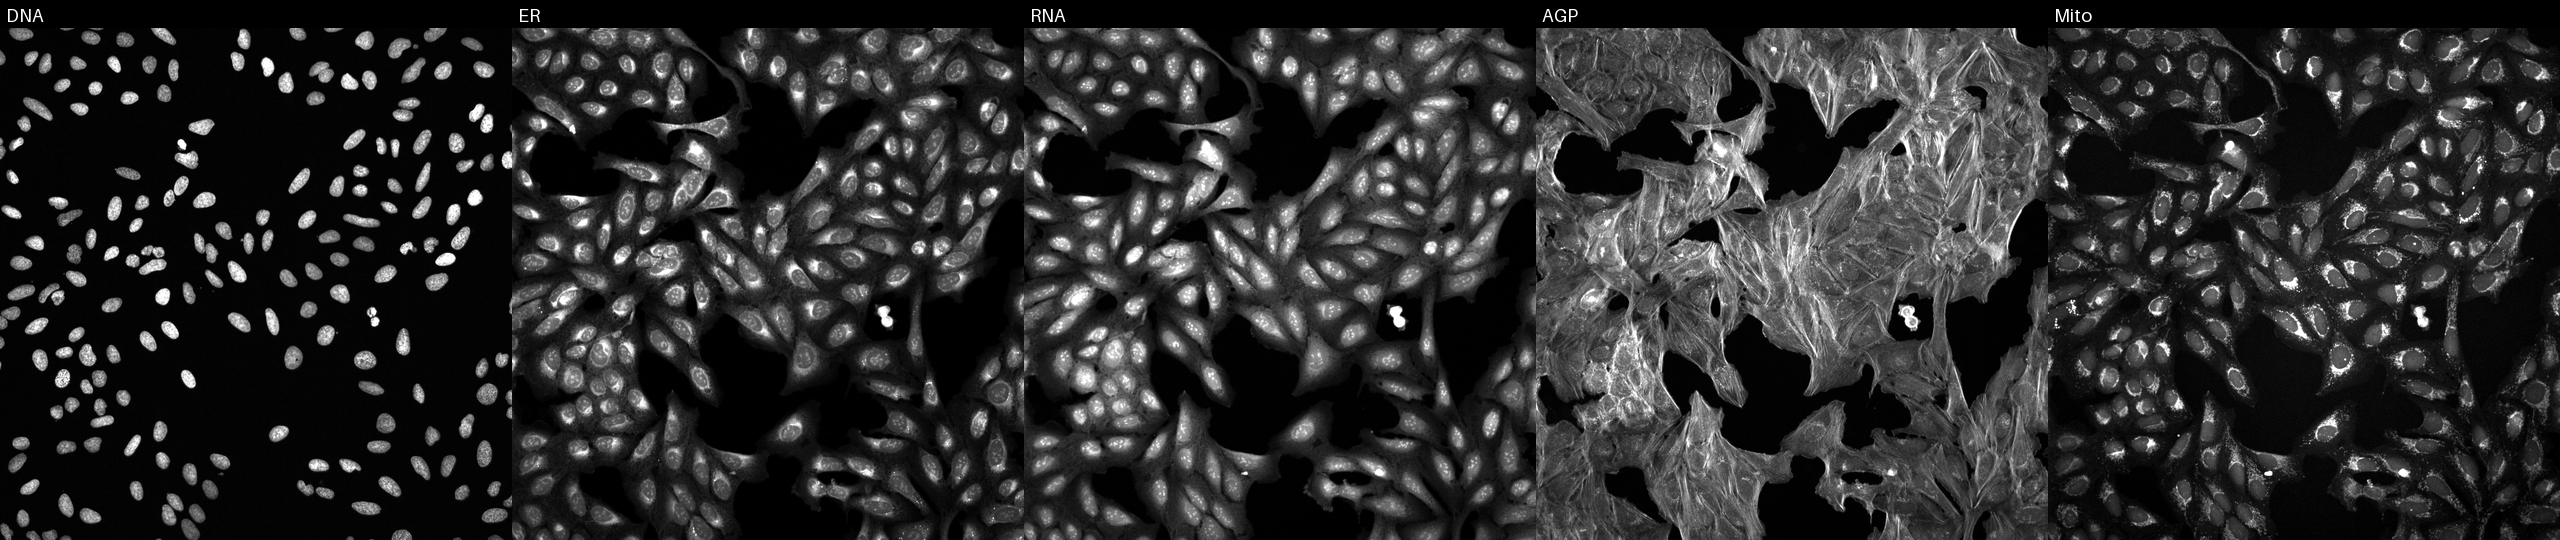
From left to right: DNA (nuclei); ER (endoplasmic reticulum); RNA (nucleoli and cytoplasmic RNA); AGP (actin cytoskeleton, Golgi, and plasma membrane); Mito (mitochondria). U2OS osteosarcoma cells treated with a small-molecule compound (InChIKey SPVLLROJLJRUEU-UHFFFAOYSA-N) [SMILES: N#CC1(NC(=O)CN2CC(C(=O)N3CCOCC3)Oc3ccccc32)CCCC1]. Cell Painting assay, JUMP-CP dataset.